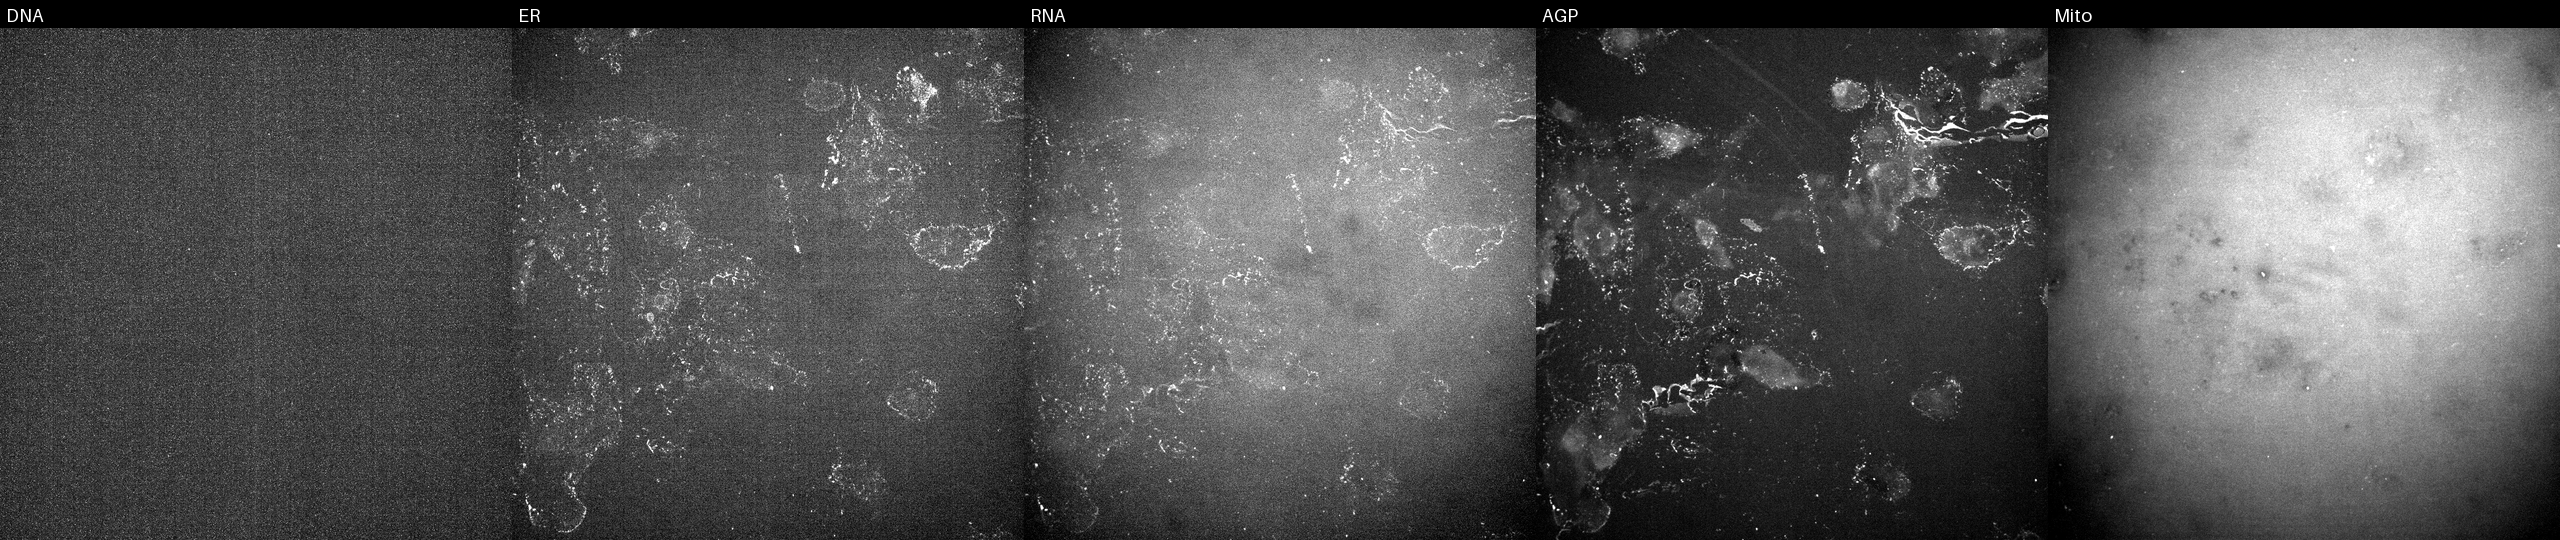
Five-channel Cell Painting image of U2OS cells exposed to a small-molecule compound (InChIKey CANBMWXJDLUDFF-UHFFFAOYSA-N) (JUMP id JCP2022_009867). Panels show, left to right, Hoechst 33342, concanavalin A, SYTO 14, phalloidin and WGA, MitoTracker.